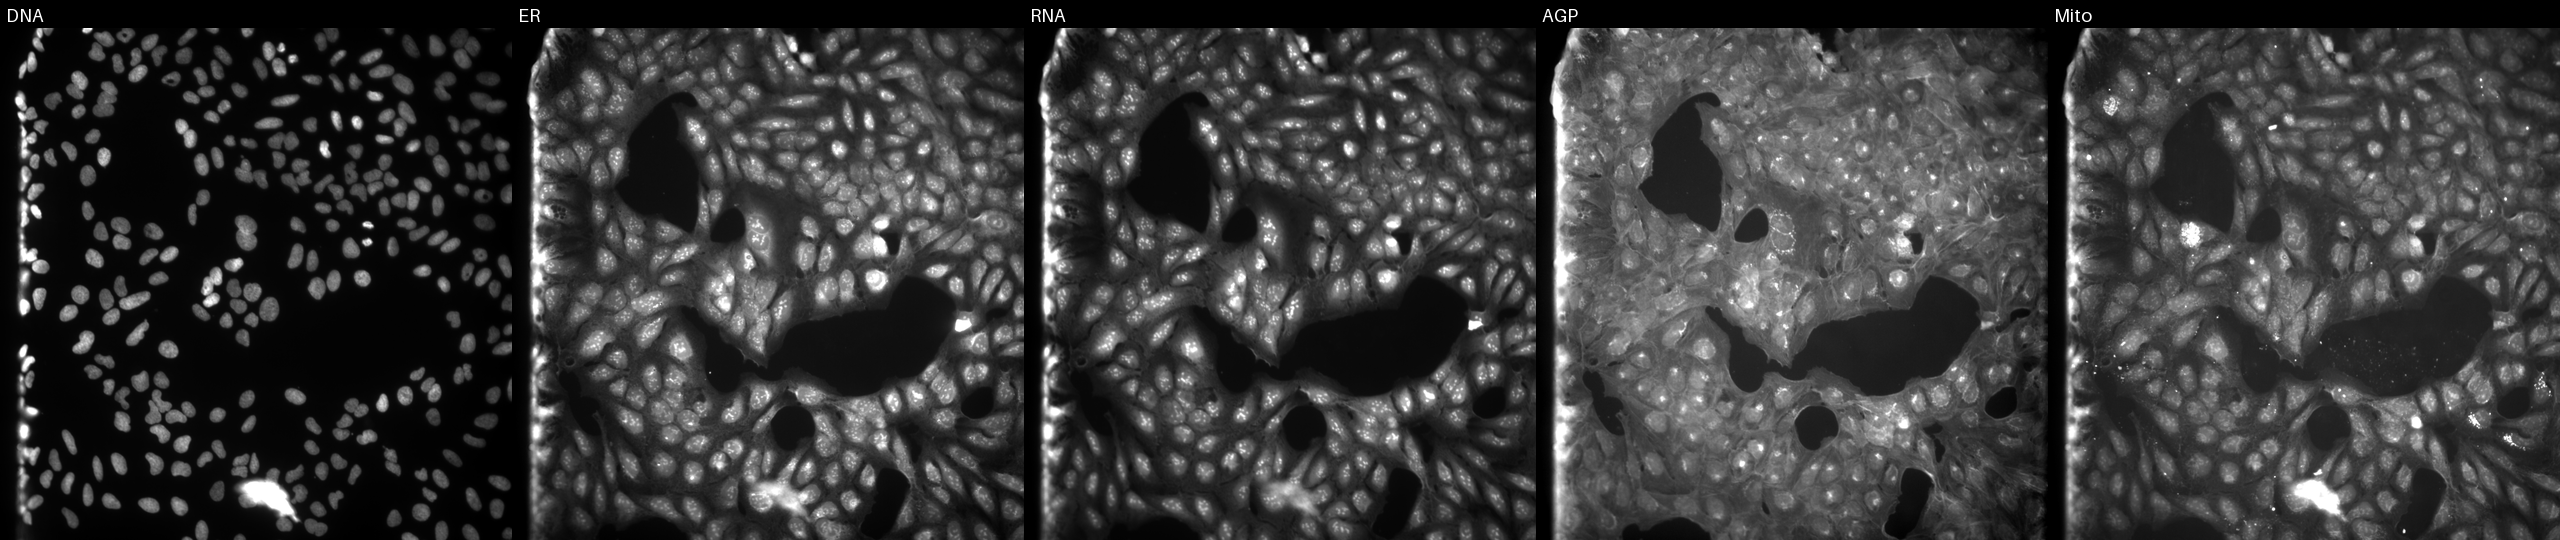
JUMP Cell Painting — COMPOUND plate. U2OS cells treated with DMSO vehicle only (negative control) (JUMP id JCP2022_033924). Panels show, left to right, DNA (nuclei); ER (endoplasmic reticulum); RNA (nucleoli and cytoplasmic RNA); AGP (actin cytoskeleton, Golgi, and plasma membrane); Mito (mitochondria).